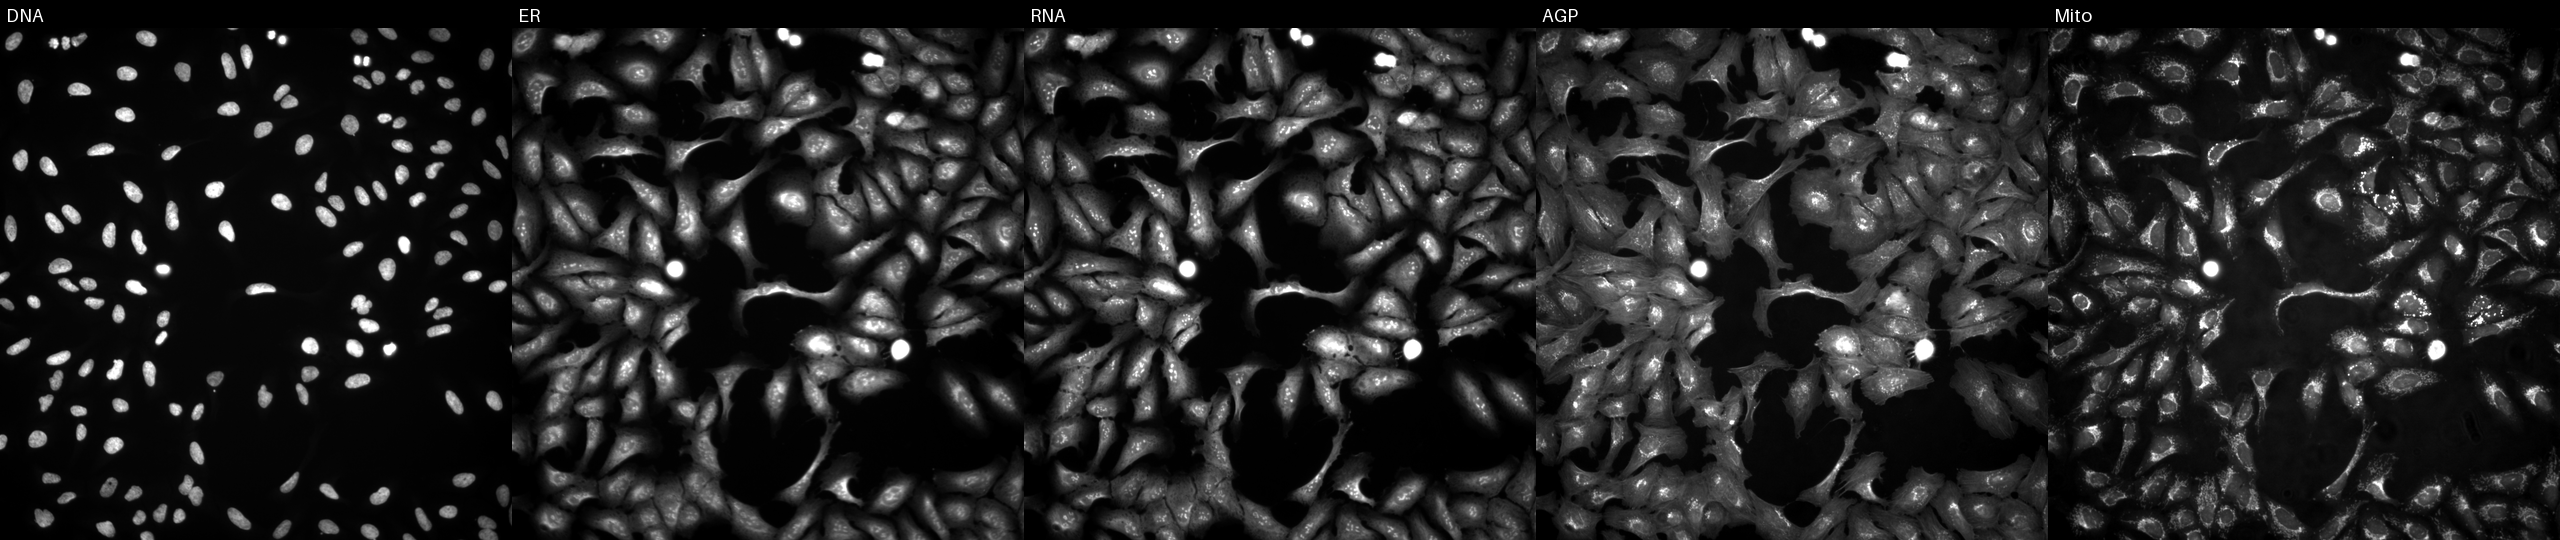
High-content fluorescence microscopy (Cell Painting). Cell line: U2OS. Perturbation: transduced with an ORF construct for DEXI. From left to right: DNA (nuclei); ER (endoplasmic reticulum); RNA (nucleoli and cytoplasmic RNA); AGP (actin cytoskeleton, Golgi, and plasma membrane); Mito (mitochondria). Source 4, plate BR00124787, well O10.